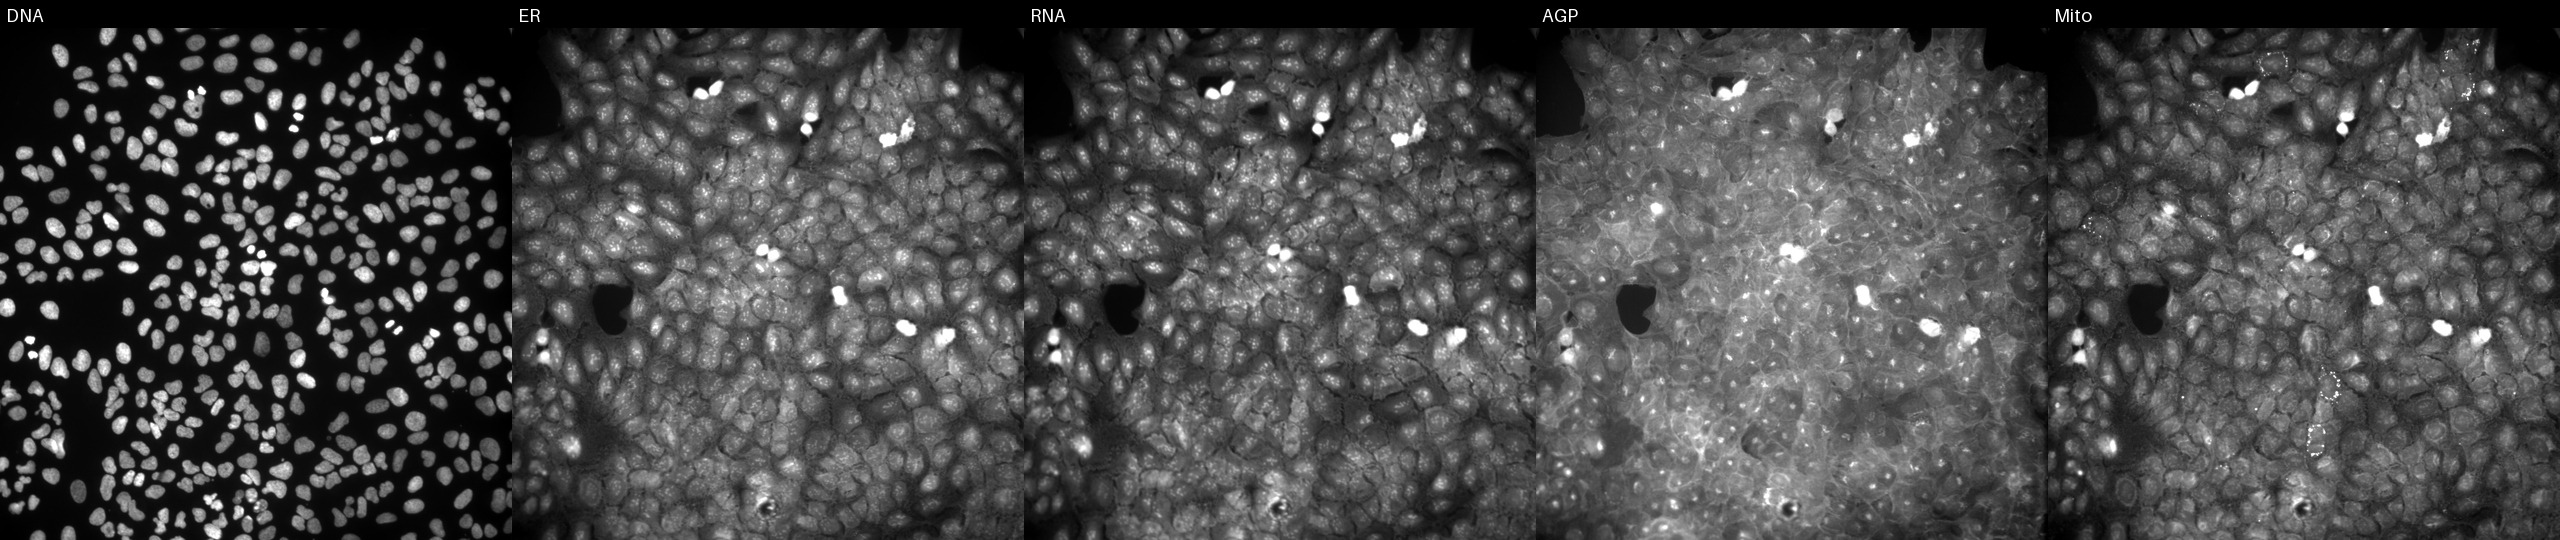
High-content fluorescence microscopy (Cell Painting). Cell line: U2OS. Perturbation: perturbed with a small-molecule compound (InChIKey ALHLIGUAFZYHII-UHFFFAOYSA-N) (JUMP id JCP2022_002164). The five panels, left to right, show DNA (nuclei); ER (endoplasmic reticulum); RNA (nucleoli and cytoplasmic RNA); AGP (actin cytoskeleton, Golgi, and plasma membrane); Mito (mitochondria).